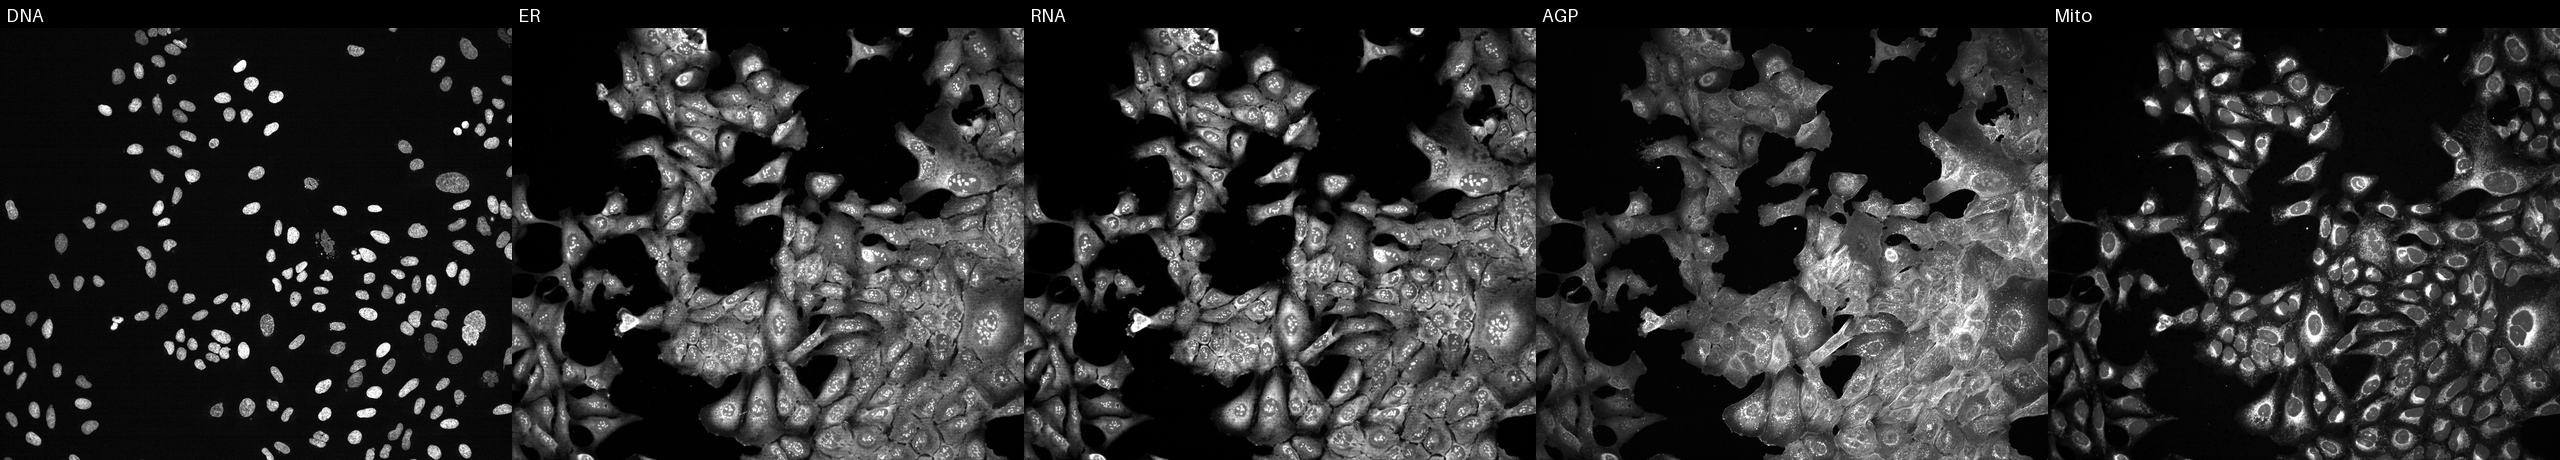
Five-channel Cell Painting image of U2OS cells following CRISPR knockout of GGTLC2. From left to right: Hoechst 33342, concanavalin A, SYTO 14, phalloidin and WGA, MitoTracker.